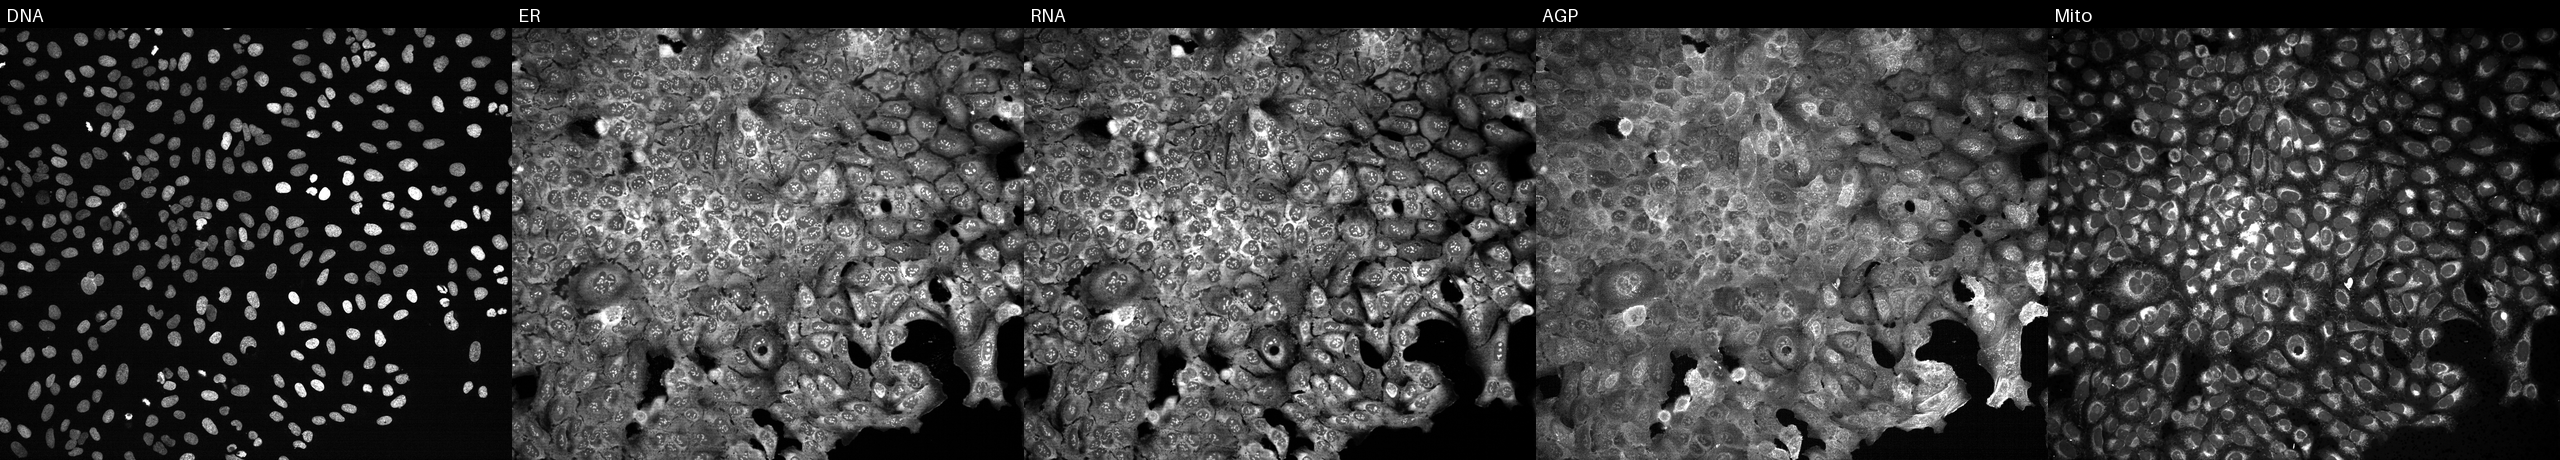
Five-channel Cell Painting image of U2OS cells CRISPR-edited to disrupt CRLS1 (JUMP id JCP2022_801511). Panels show, left to right, Hoechst 33342, concanavalin A, SYTO 14, phalloidin and WGA, MitoTracker.